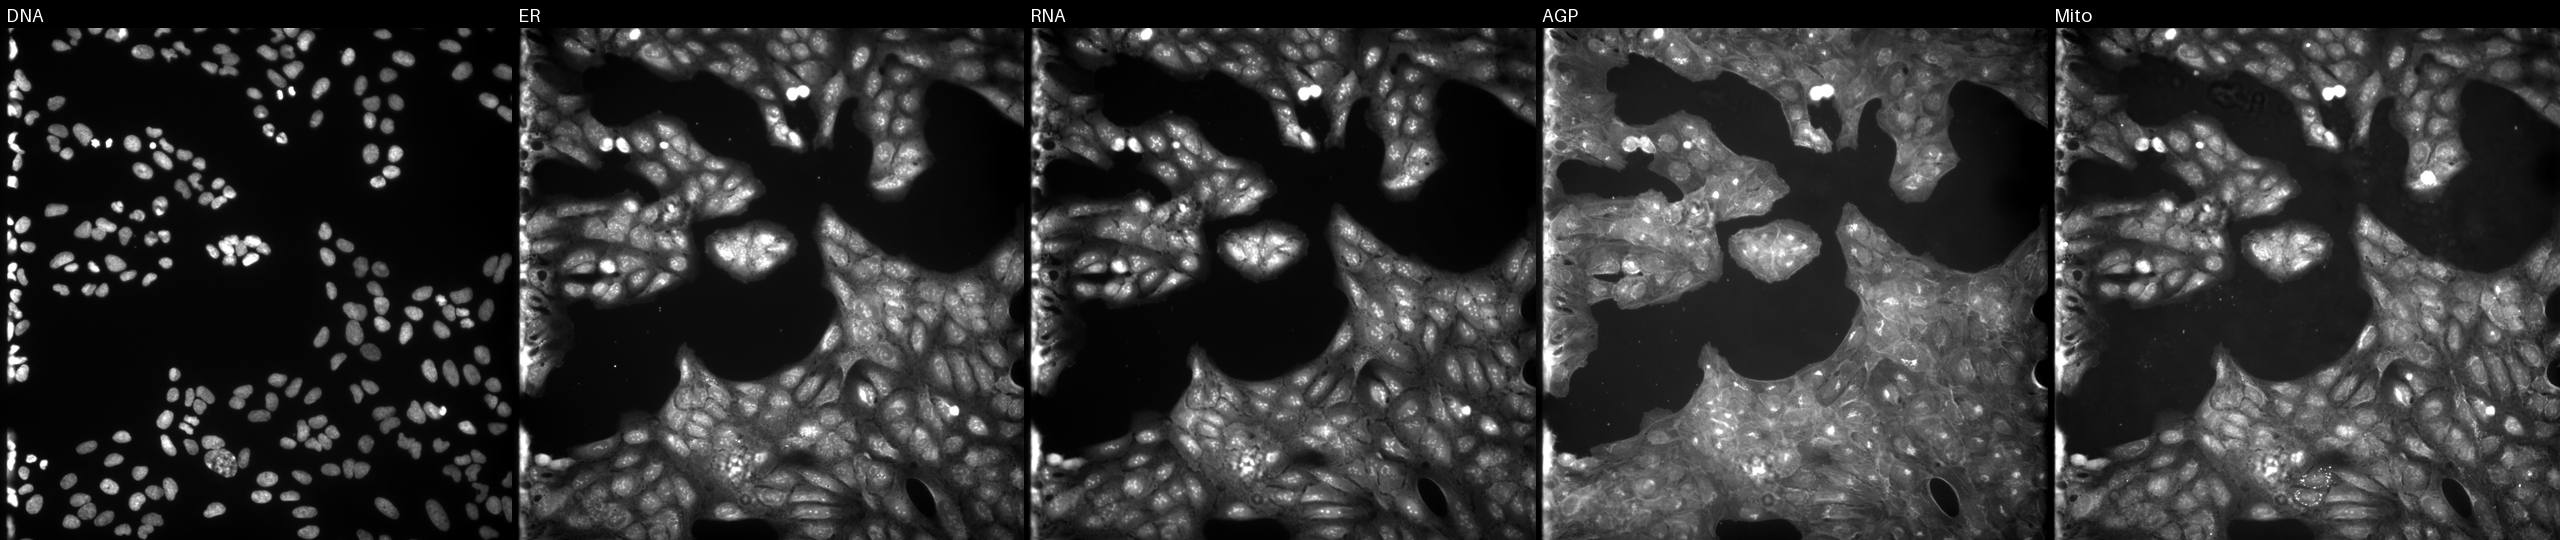
Five-channel Cell Painting image of U2OS cells exposed to a small-molecule compound (InChIKey SAUYEUZHDZKNKX-UHFFFAOYSA-N). Panels show, left to right, Hoechst 33342, concanavalin A, SYTO 14, phalloidin and WGA, MitoTracker.